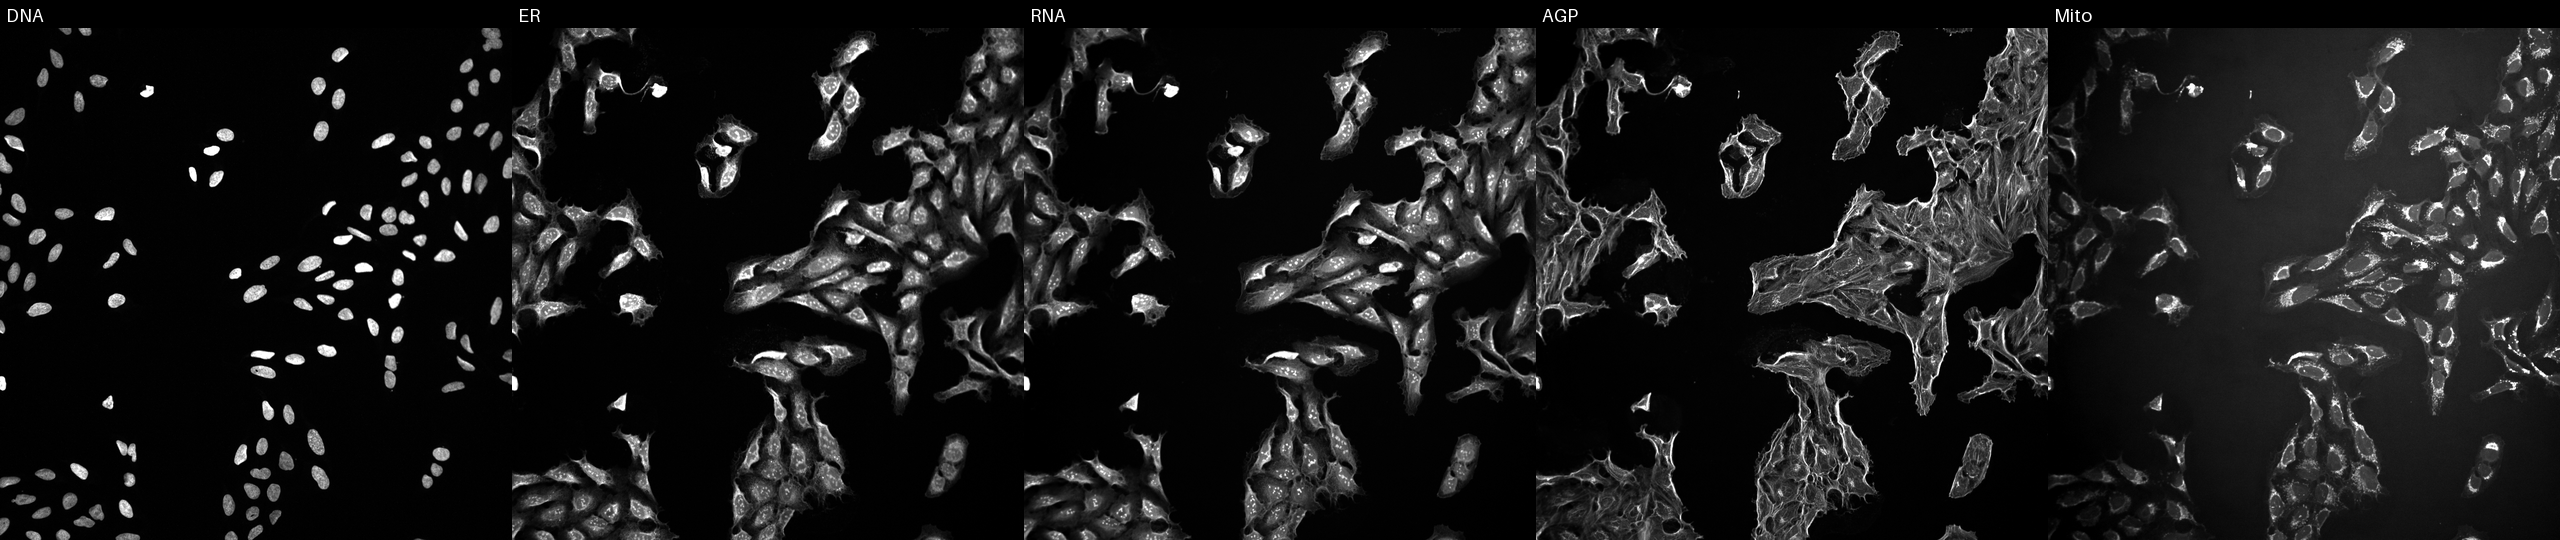
U2OS cells, Cell Painting assay, exposed to DMSO alone as a negative control (JUMP id JCP2022_033924). Channels (left→right): Hoechst 33342, concanavalin A, SYTO 14, phalloidin and WGA, MitoTracker. Each panel is percentile-stretched 16-bit fluorescence.